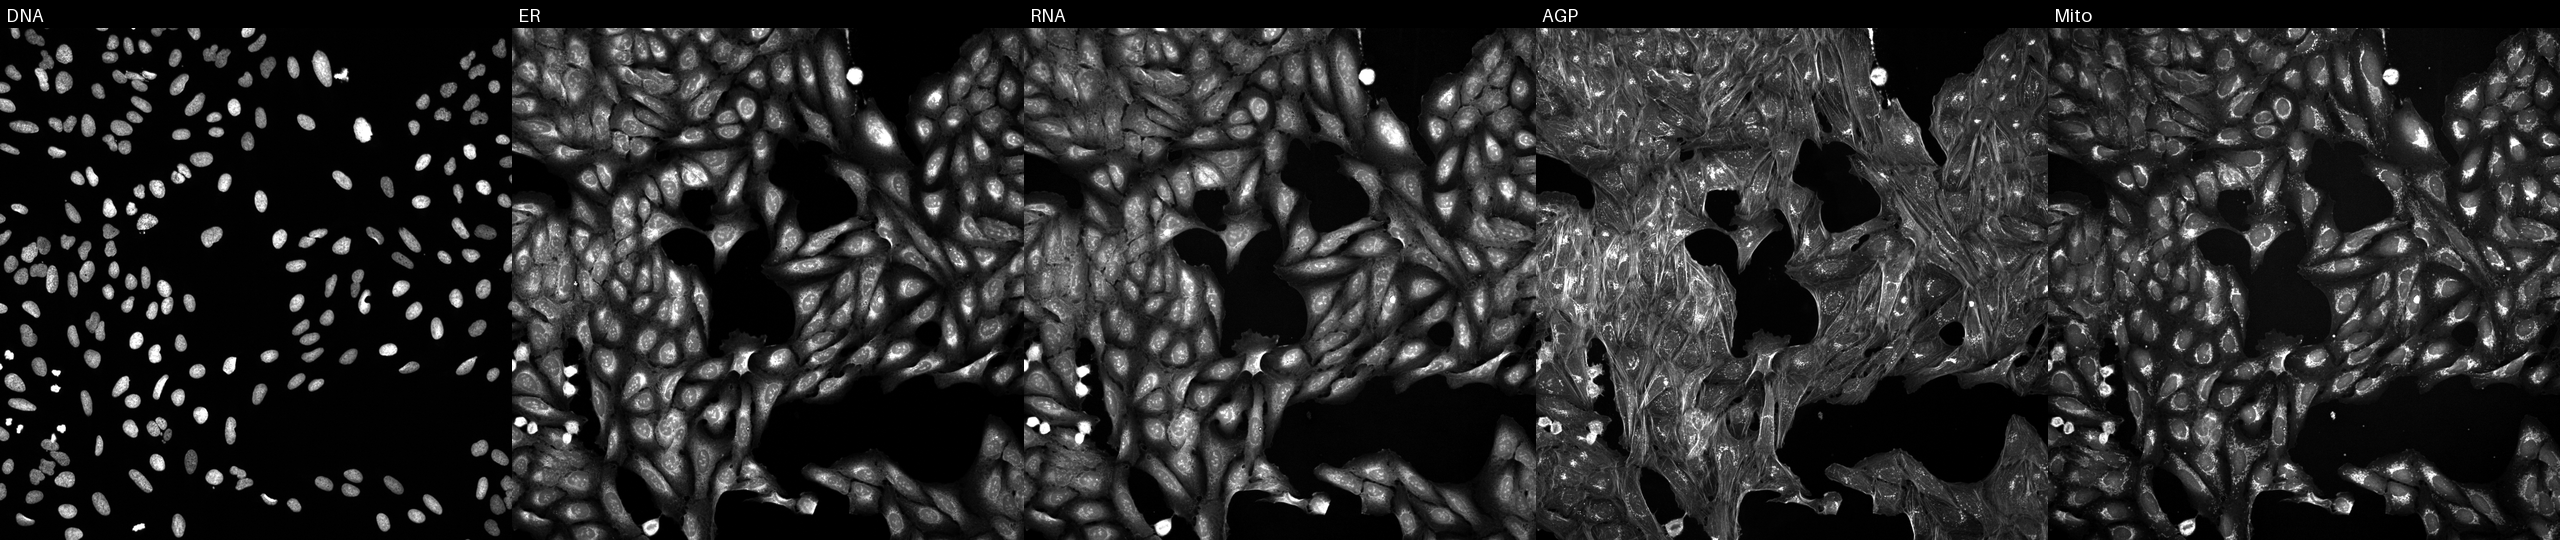
High-content fluorescence microscopy (Cell Painting). Cell line: U2OS. Perturbation: treated with a small-molecule compound (InChIKey DJKJVWJQAVGLHJ-UHFFFAOYSA-N) [SMILES: N=c1nc(N2CCNCC2)c2c([nH]1)C1=C(CC2)OC2CCCCC12]. Panels show, left to right, DNA (nuclei); ER (endoplasmic reticulum); RNA (nucleoli and cytoplasmic RNA); AGP (actin cytoskeleton, Golgi, and plasma membrane); Mito (mitochondria).